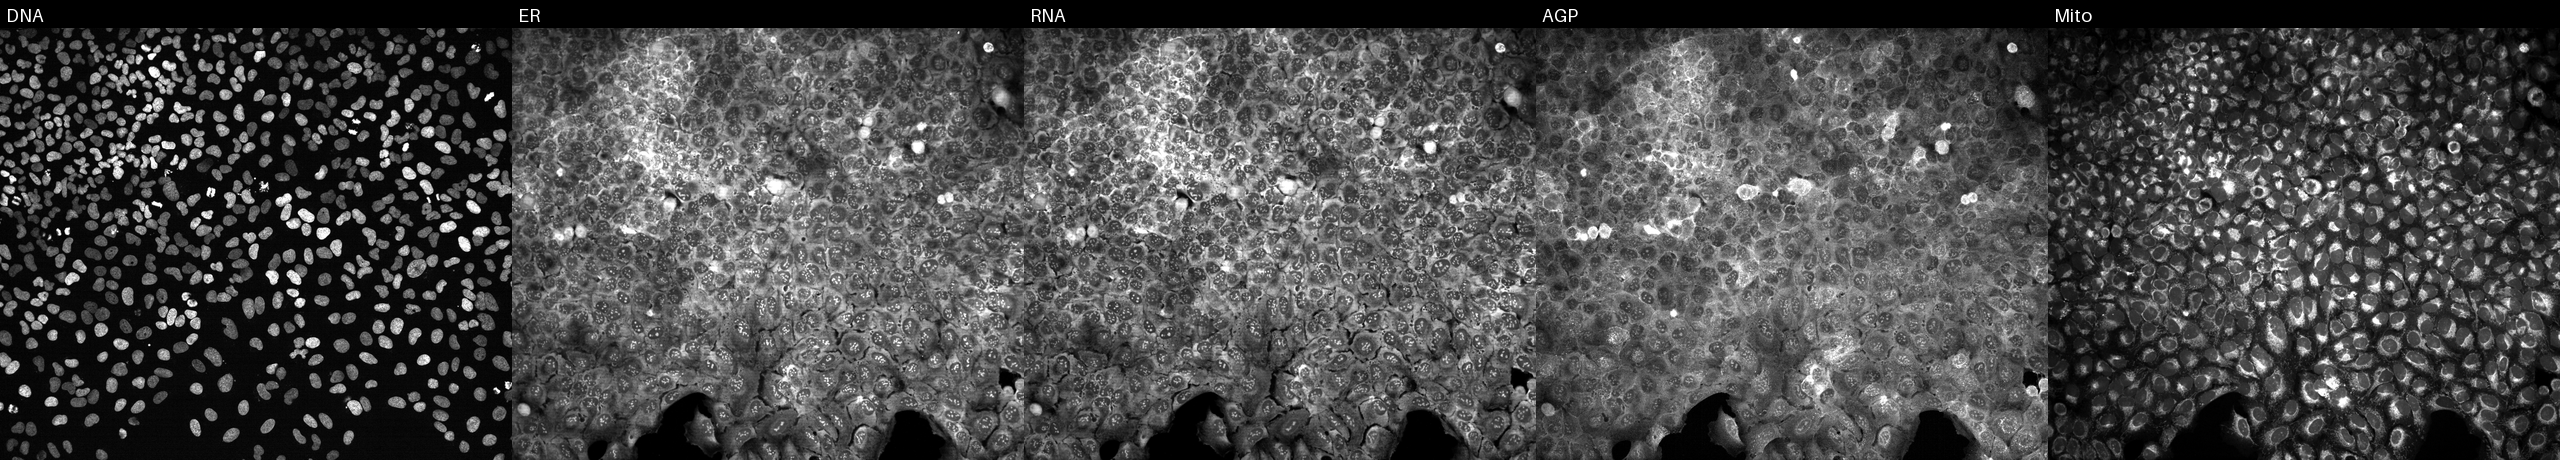
High-content fluorescence microscopy (Cell Painting). Cell line: U2OS. Perturbation: following CRISPR knockout of GAD2 (JUMP id JCP2022_802570). Channels (left→right): DNA (nuclei); ER (endoplasmic reticulum); RNA (nucleoli and cytoplasmic RNA); AGP (actin cytoskeleton, Golgi, and plasma membrane); Mito (mitochondria). Source 13, plate CP-CC9-R4-03, well O09.